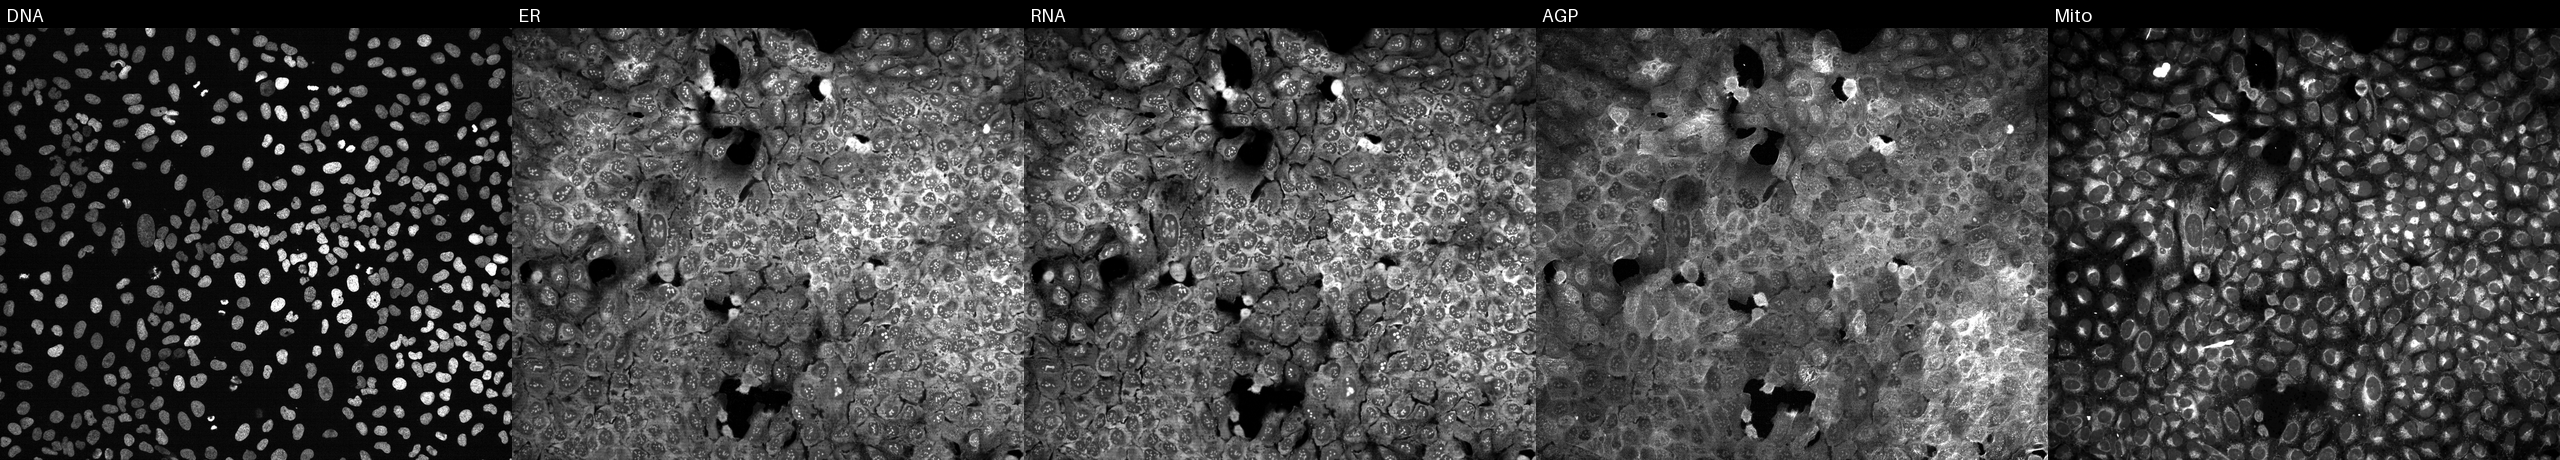
Channels (left→right): Hoechst 33342, concanavalin A, SYTO 14, phalloidin and WGA, MitoTracker. U2OS osteosarcoma cells with SLC6A14 knocked out by CRISPR. Cell Painting assay, JUMP-CP dataset.